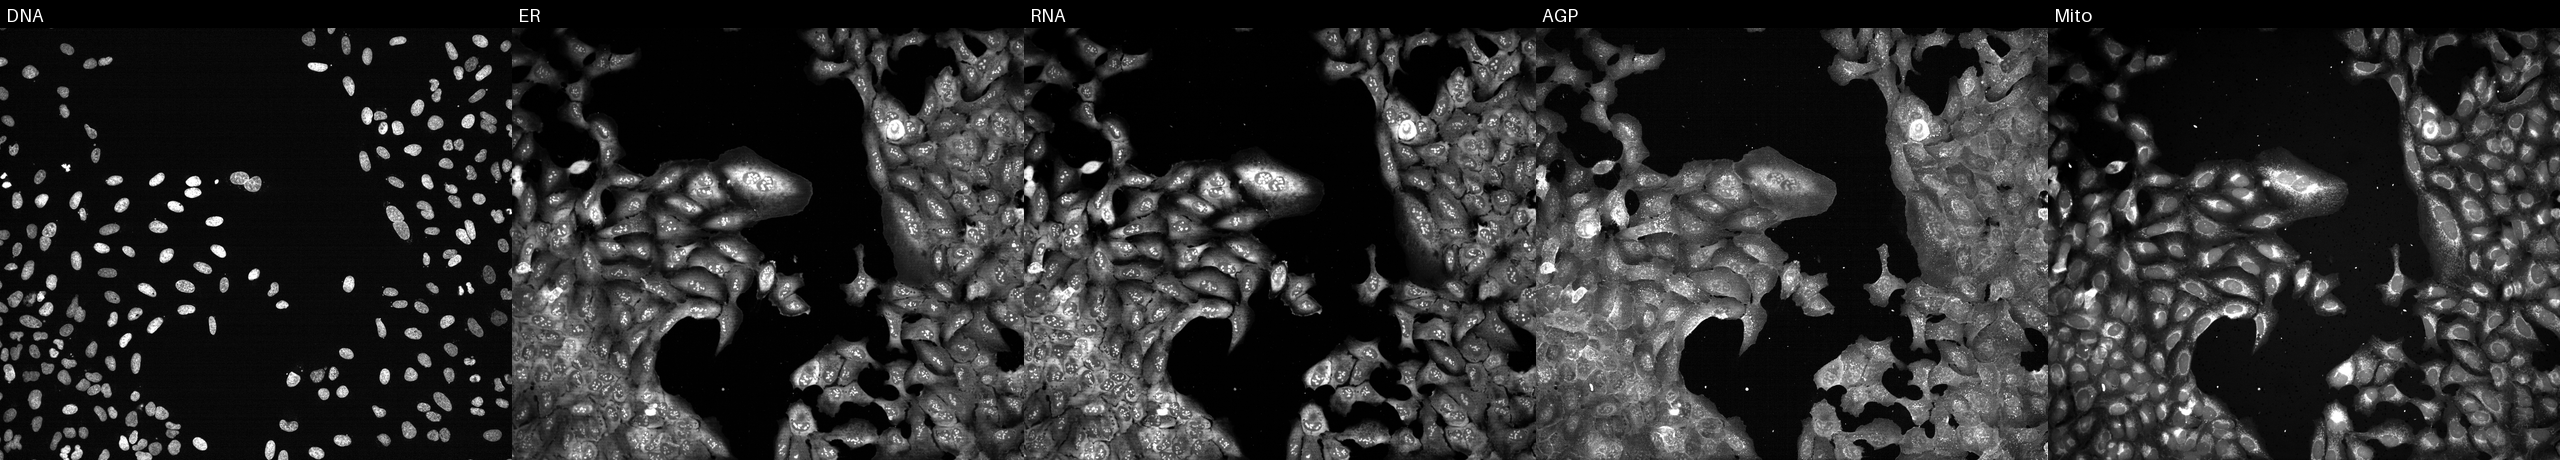
U2OS cells, Cell Painting assay, CRISPR-edited to disrupt KRT8 (JUMP id JCP2022_803756). From left to right: DNA, ER, RNA, AGP, and Mito. Each panel is percentile-stretched 16-bit fluorescence. Source 13, plate CP-CC9-R5-01, well G14.